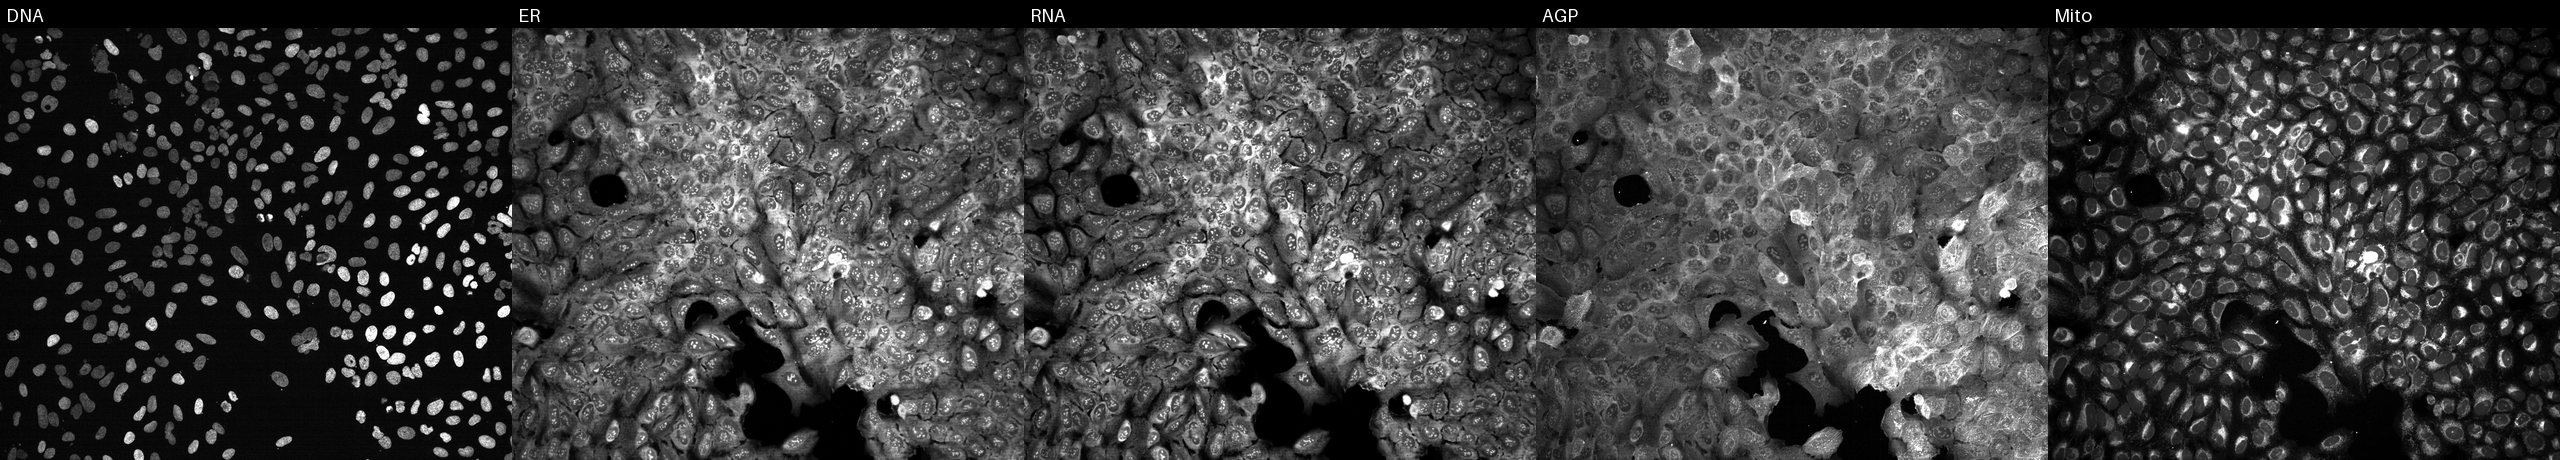
High-content fluorescence microscopy (Cell Painting). Cell line: U2OS. Perturbation: CRISPR-edited to disrupt VAV3. From left to right: DNA (nuclei); ER (endoplasmic reticulum); RNA (nucleoli and cytoplasmic RNA); AGP (actin cytoskeleton, Golgi, and plasma membrane); Mito (mitochondria). Source 13, plate CP-CC9-R3-02, well F04.